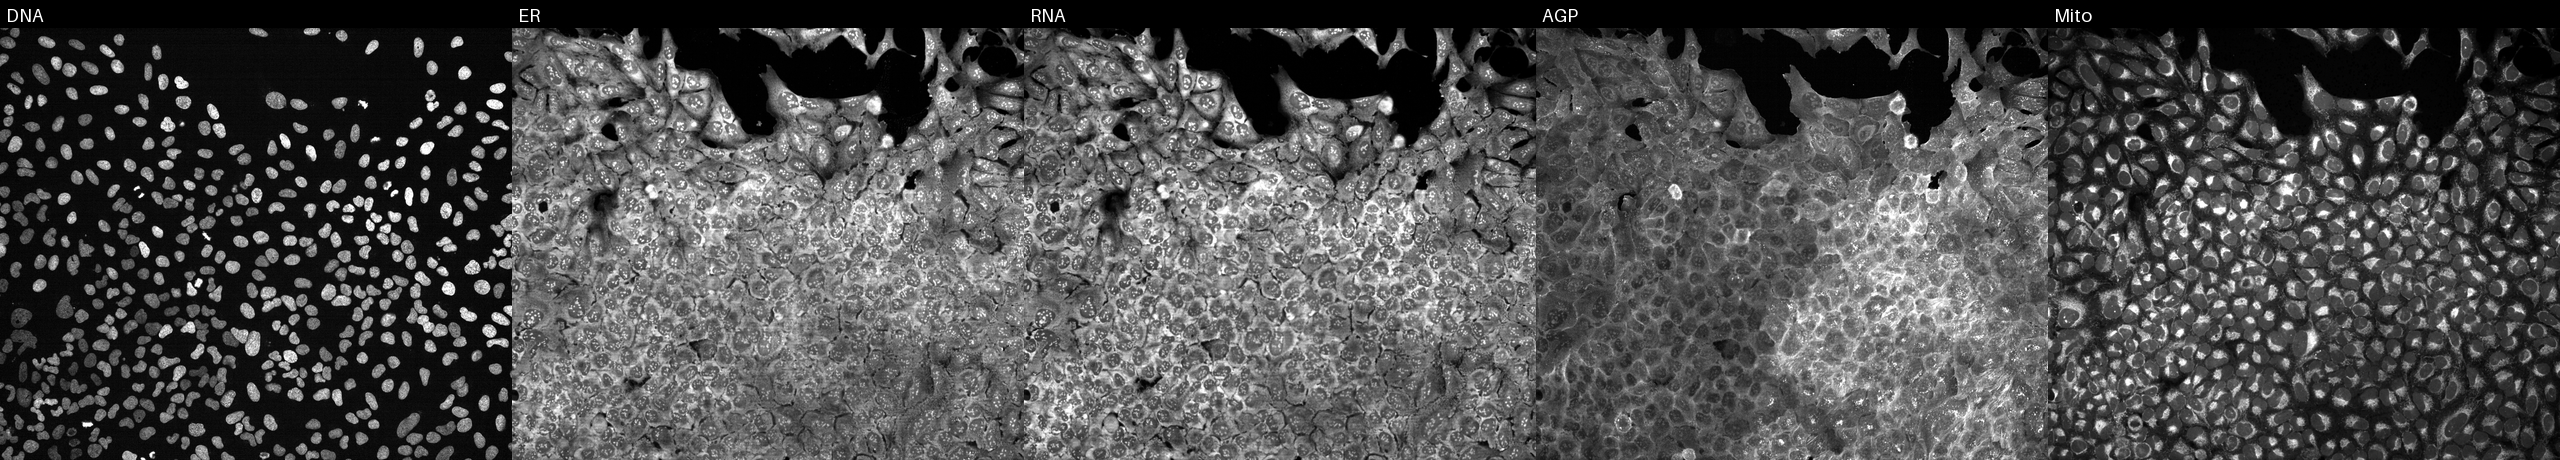
U2OS cells, Cell Painting assay, CRISPR-edited to disrupt GFI1 (JUMP id JCP2022_802669). The five panels, left to right, show DNA, ER, RNA, AGP, and Mito. Each panel is percentile-stretched 16-bit fluorescence.